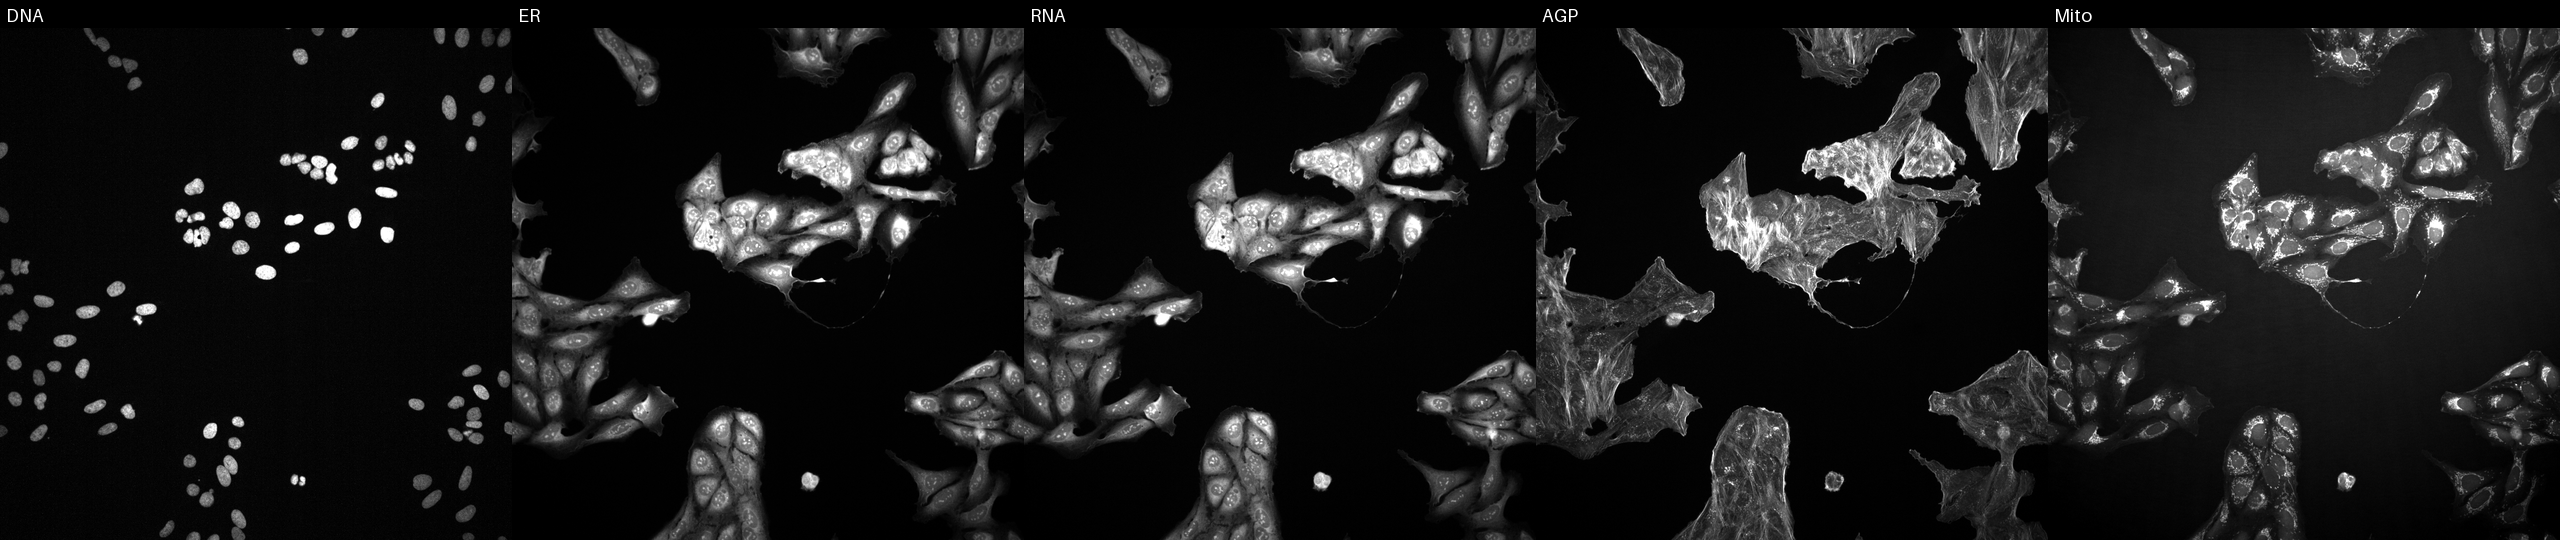
This image strip shows the five Cell Painting channels for a single field of U2OS cells treated with DMSO vehicle only (negative control) (JUMP id JCP2022_033924). From left to right: Hoechst 33342, concanavalin A, SYTO 14, phalloidin and WGA, MitoTracker.